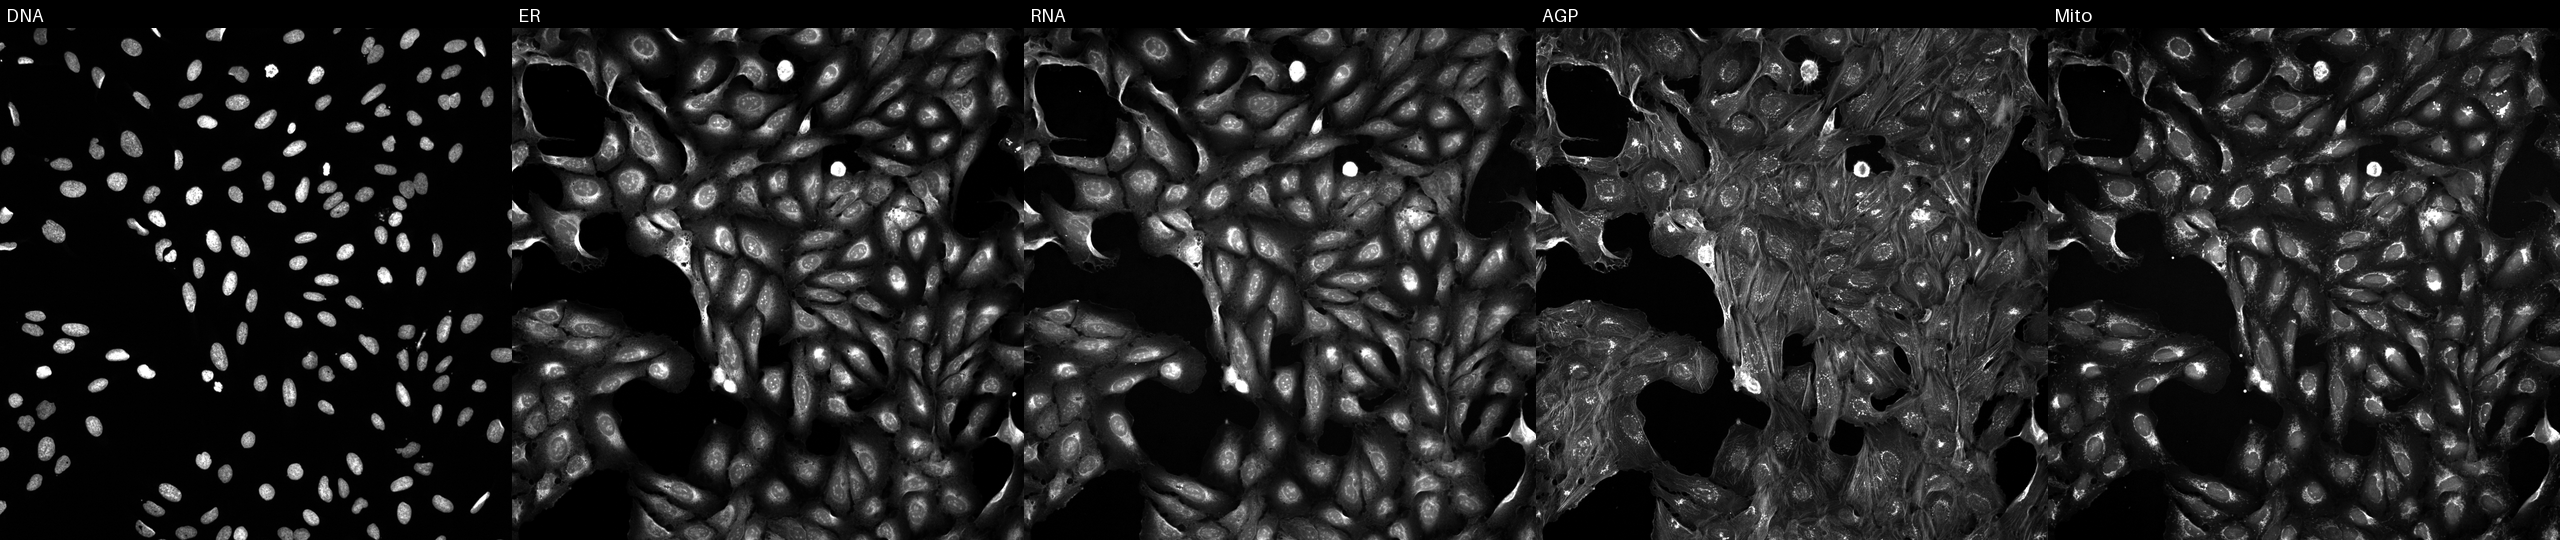
JUMP Cell Painting — TARGET2 plate. U2OS cells exposed to a small-molecule compound (InChIKey BOFQWVMAQOTZIW-UHFFFAOYSA-N) [SMILES: O=C(O)c1ccc(-n2nc(-c3ccccc3O)nc2-c2ccccc2O)cc1] (JUMP id JCP2022_007613). Panels show, left to right, DNA (nuclei); ER (endoplasmic reticulum); RNA (nucleoli and cytoplasmic RNA); AGP (actin cytoskeleton, Golgi, and plasma membrane); Mito (mitochondria).